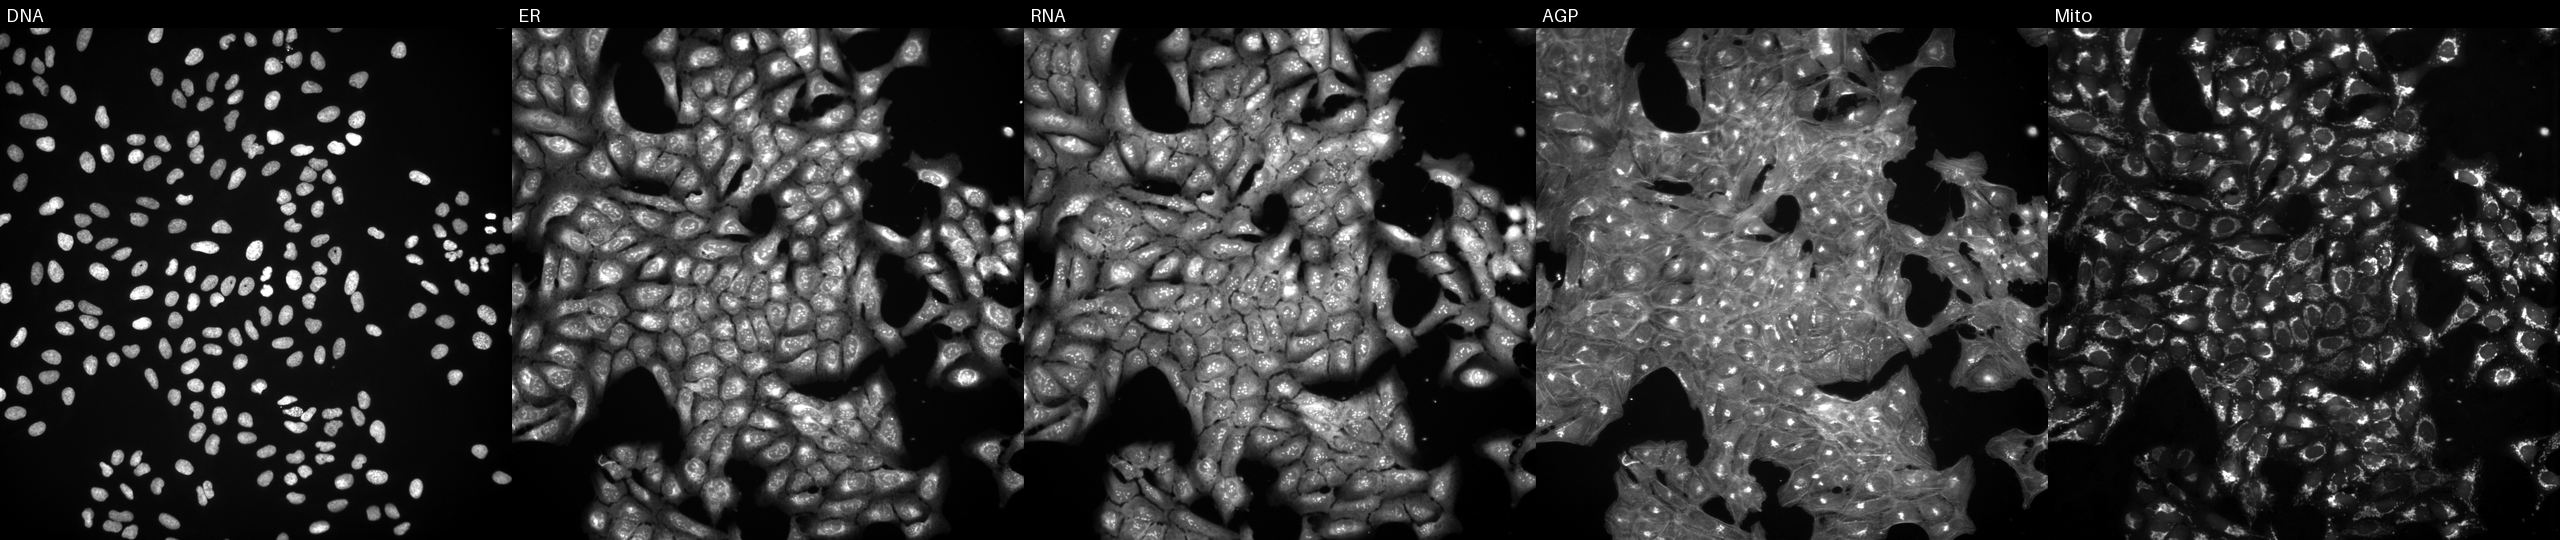
From left to right: DNA, ER, RNA, AGP, and Mito. U2OS osteosarcoma cells treated with a small-molecule compound (InChIKey IFDSQQKLWZTJIO-UHFFFAOYSA-N). Cell Painting assay, JUMP-CP dataset.